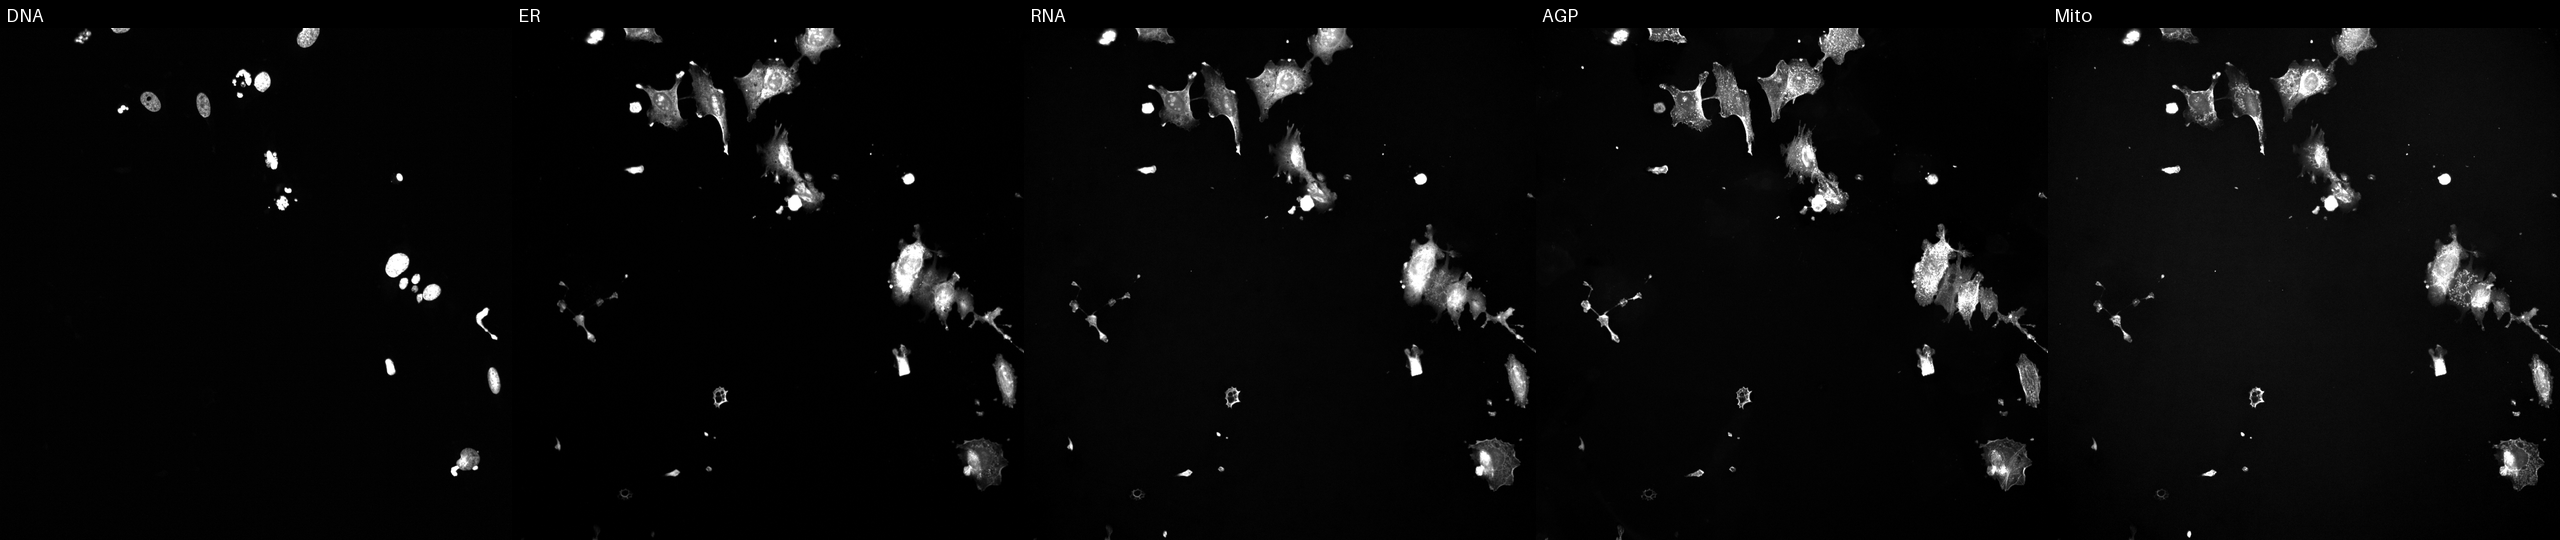
Channels (left→right): Hoechst 33342, concanavalin A, SYTO 14, phalloidin and WGA, MitoTracker. U2OS osteosarcoma cells exposed to a small-molecule compound (InChIKey VSVFLGPUZJTBSD-UHFFFAOYSA-N) [SMILES: COc1cc(OC)c(C=CS(=O)(=O)Cc2ccc(OC)c(O[PH](=O)(=O)O)c2)c(OC)c1]. Cell Painting assay, JUMP-CP dataset. Source 5, plate ACPJUM012, well D02.